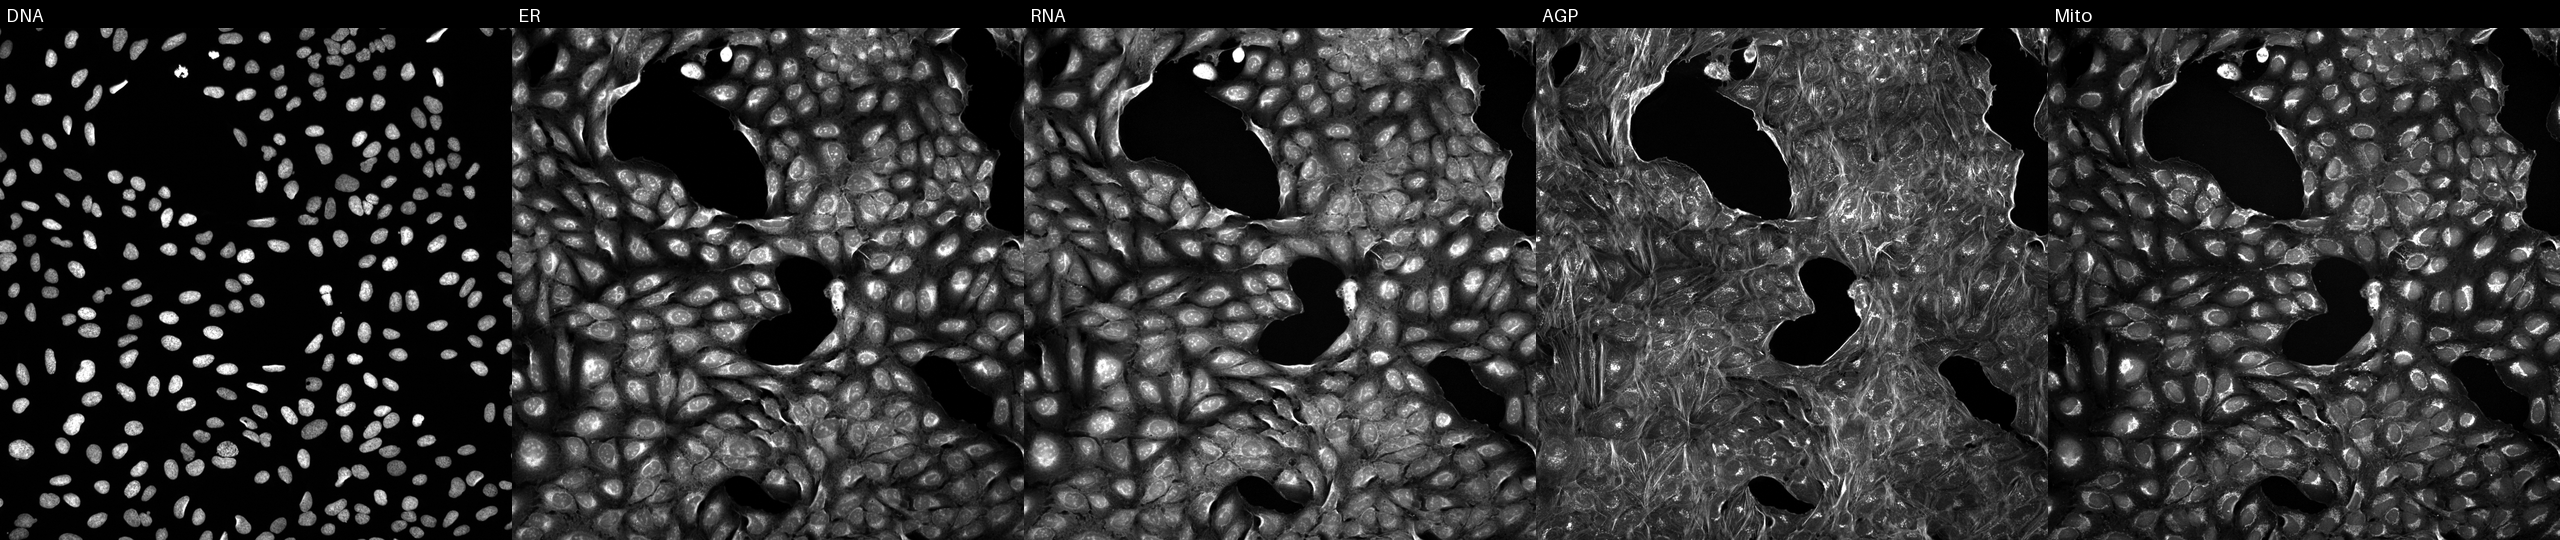
From left to right: Hoechst 33342, concanavalin A, SYTO 14, phalloidin and WGA, MitoTracker. U2OS osteosarcoma cells exposed to a small-molecule compound (InChIKey LLIFMNUXGDHTRO-UHFFFAOYSA-N). Cell Painting assay, JUMP-CP dataset.